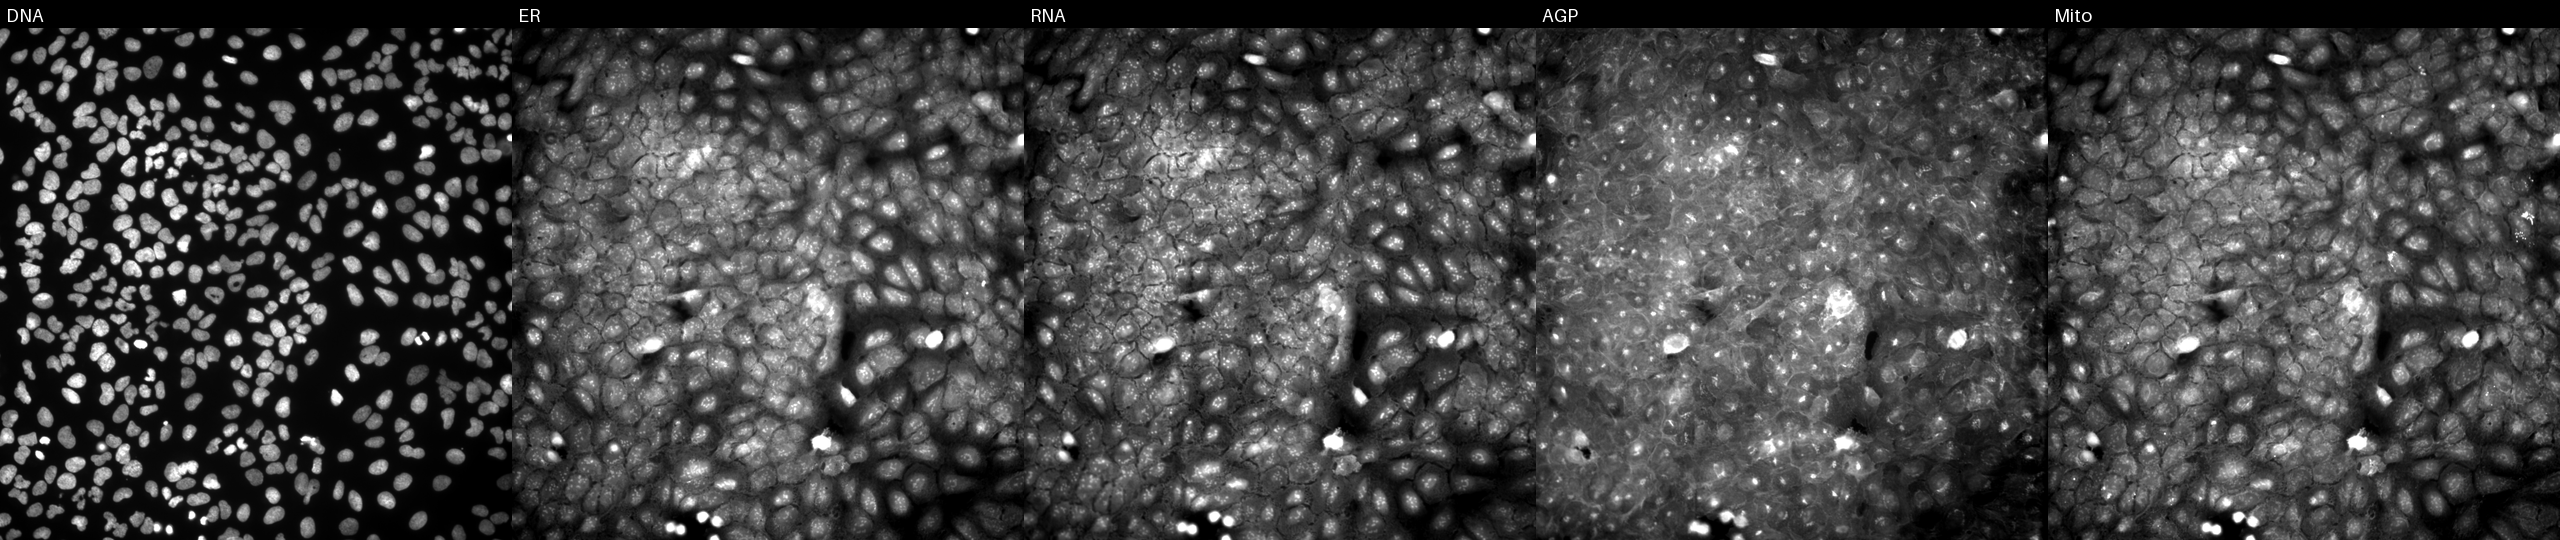
U2OS cells, Cell Painting assay, treated with DMSO vehicle only (negative control). The five panels, left to right, show DNA (nuclei); ER (endoplasmic reticulum); RNA (nucleoli and cytoplasmic RNA); AGP (actin cytoskeleton, Golgi, and plasma membrane); Mito (mitochondria). Each panel is percentile-stretched 16-bit fluorescence.